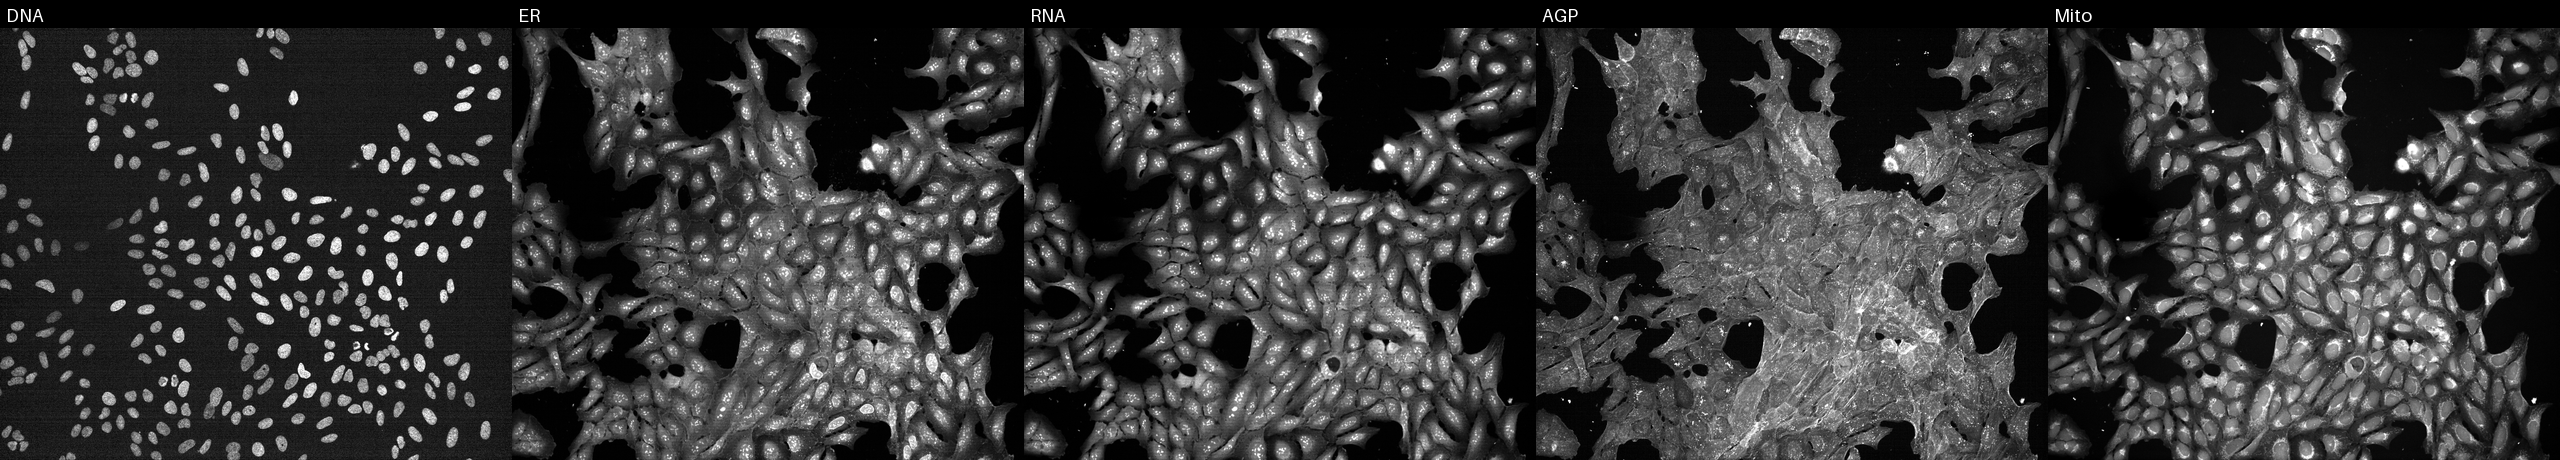
This image strip shows the five Cell Painting channels for a single field of U2OS cells perturbed with a small-molecule compound. Panels show, left to right, Hoechst 33342, concanavalin A, SYTO 14, phalloidin and WGA, MitoTracker. Source 7, plate CP1-SC1-25, well L11.